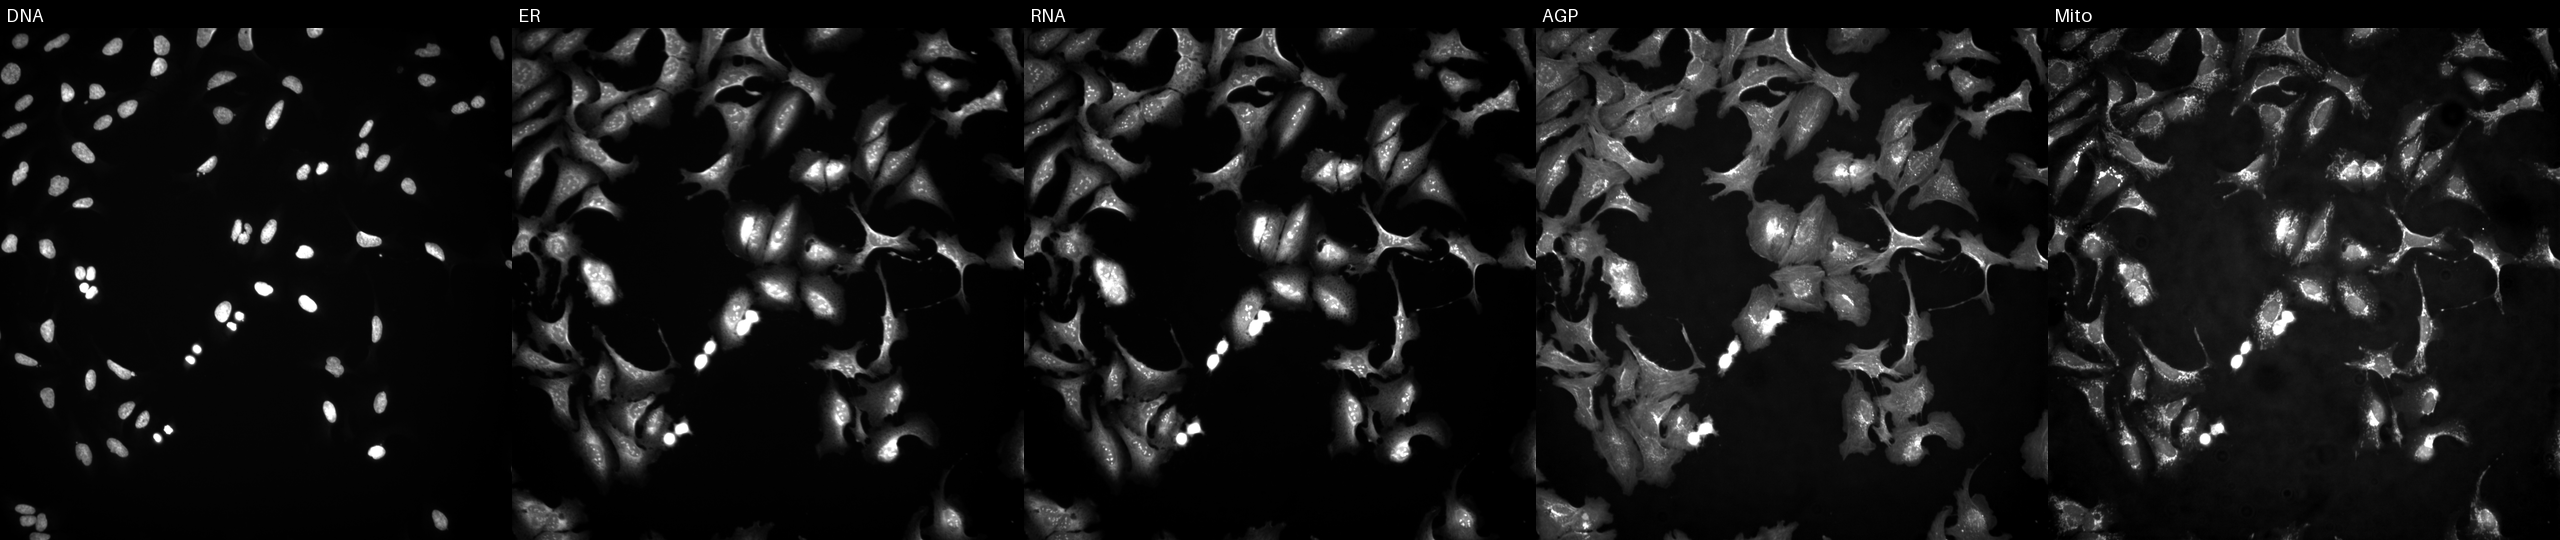
JUMP Cell Painting — ORF plate. U2OS cells with CIB1 overexpressed (ORF). The five panels, left to right, show Hoechst 33342, concanavalin A, SYTO 14, phalloidin and WGA, MitoTracker.